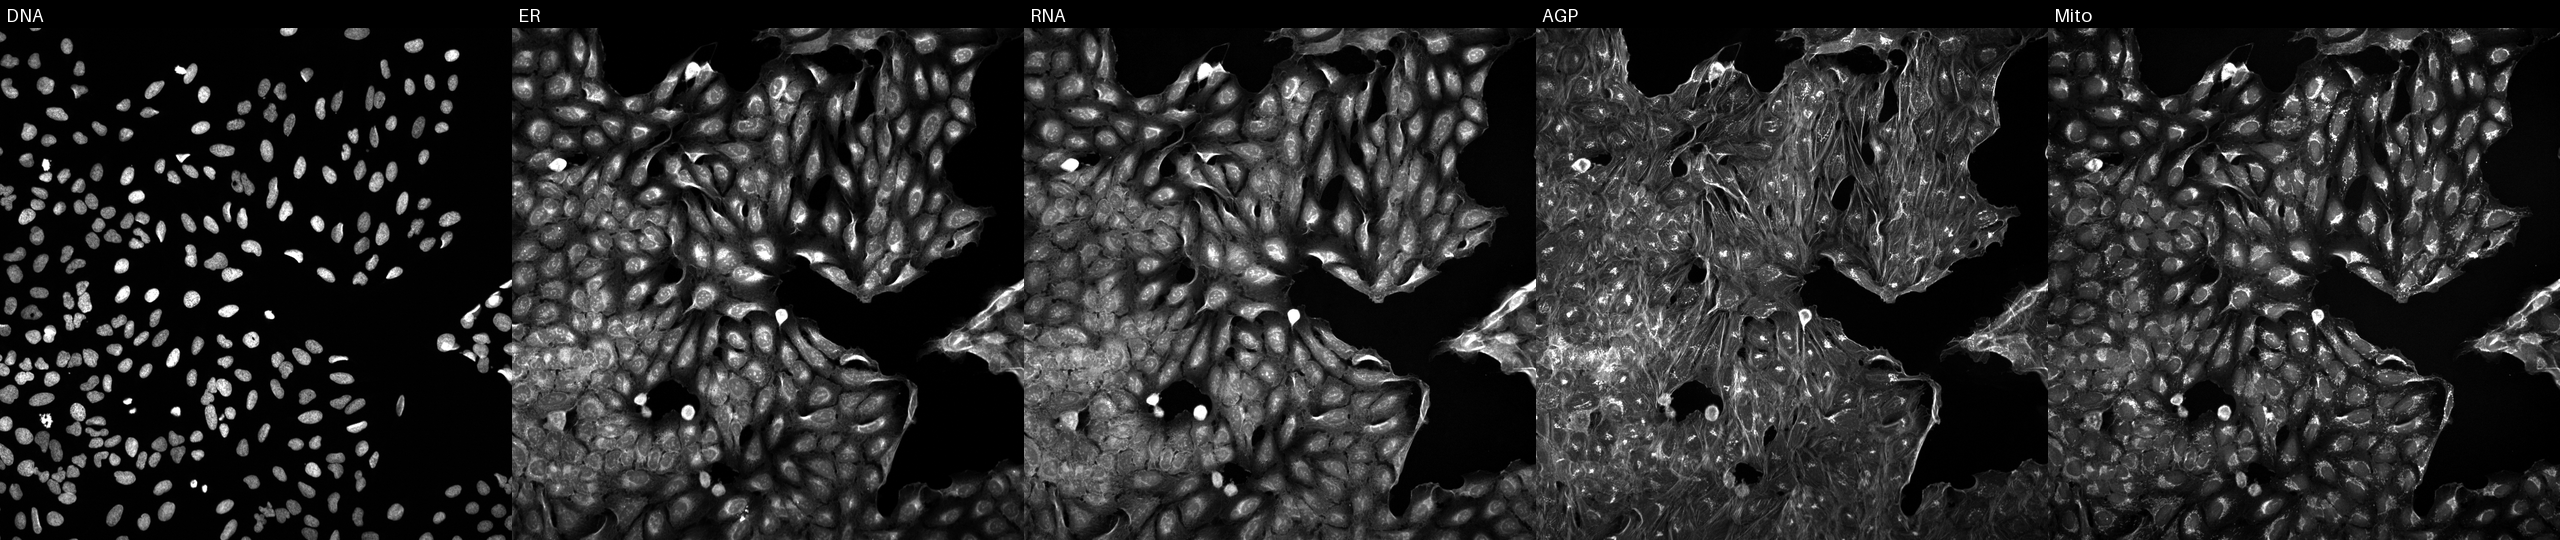
U2OS cells, Cell Painting assay, treated with a small-molecule compound [SMILES: Cc1cc(-c2ccc3c(c2)CCC3N2CC3(CCN(C(=O)Cc4cn5cc(C)sc5n4)CC3)C2)ncn1]. The five panels, left to right, show DNA (nuclei); ER (endoplasmic reticulum); RNA (nucleoli and cytoplasmic RNA); AGP (actin cytoskeleton, Golgi, and plasma membrane); Mito (mitochondria). Each panel is percentile-stretched 16-bit fluorescence. Source 5, plate ACPJUM012, well A24.